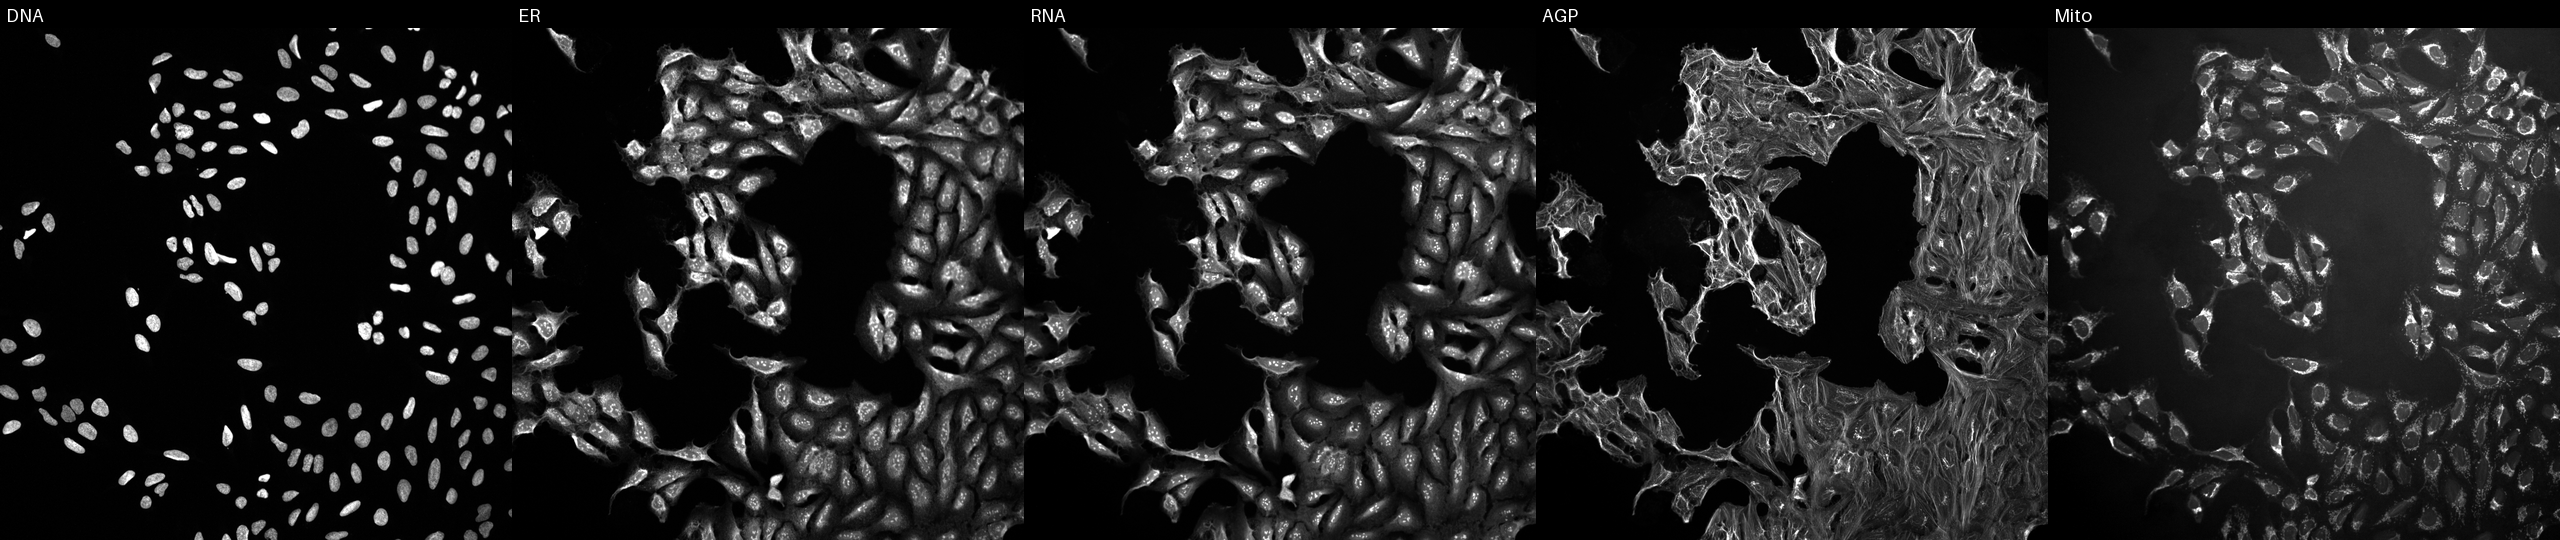
Five-channel Cell Painting image of U2OS cells treated with a small-molecule compound (InChIKey YULUCECVQOCQFQ-UHFFFAOYSA-N) [SMILES: NCC(=O)Nc1ccc(-n2nc(C(F)(F)F)cc2-c2ccc3c(ccc4ccccc43)c2)cc1] (JUMP id JCP2022_110929). The five panels, left to right, show DNA, ER, RNA, AGP, and Mito. Source 10, plate Dest210726-160150, well I14.